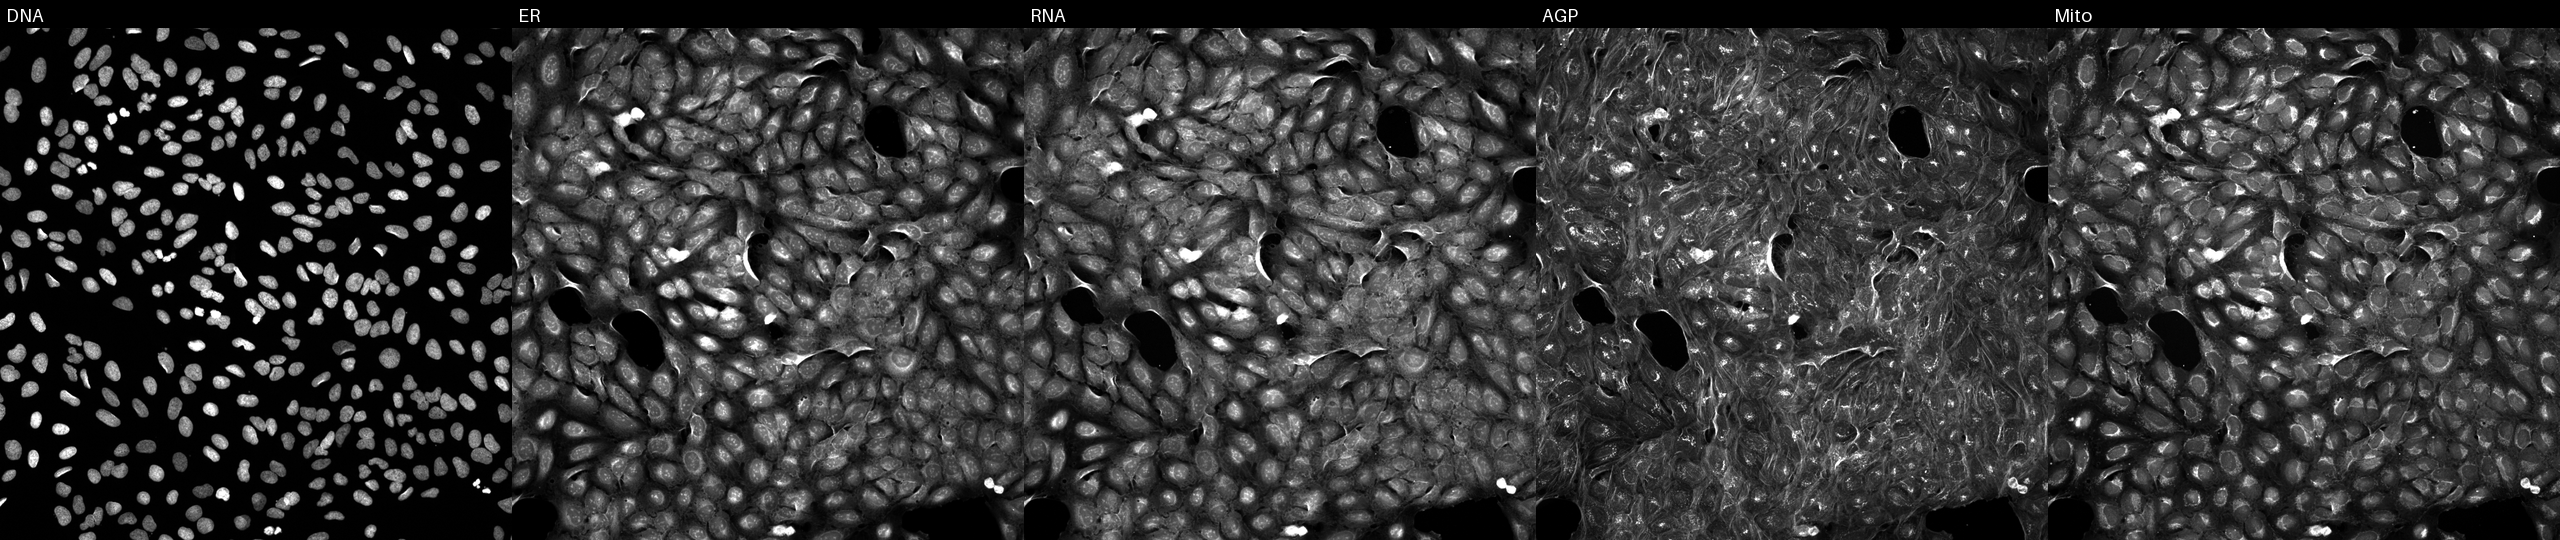
JUMP Cell Painting — COMPOUND plate. U2OS cells perturbed with a small-molecule compound (InChIKey RYSDFKZBJZMGFB-UHFFFAOYSA-N) [SMILES: O=C(CCc1ccccc1)NCCSCc1c(F)cccc1Cl]. Channels (left→right): DNA, ER, RNA, AGP, and Mito. Source 5, plate APTJUM105, well L05.